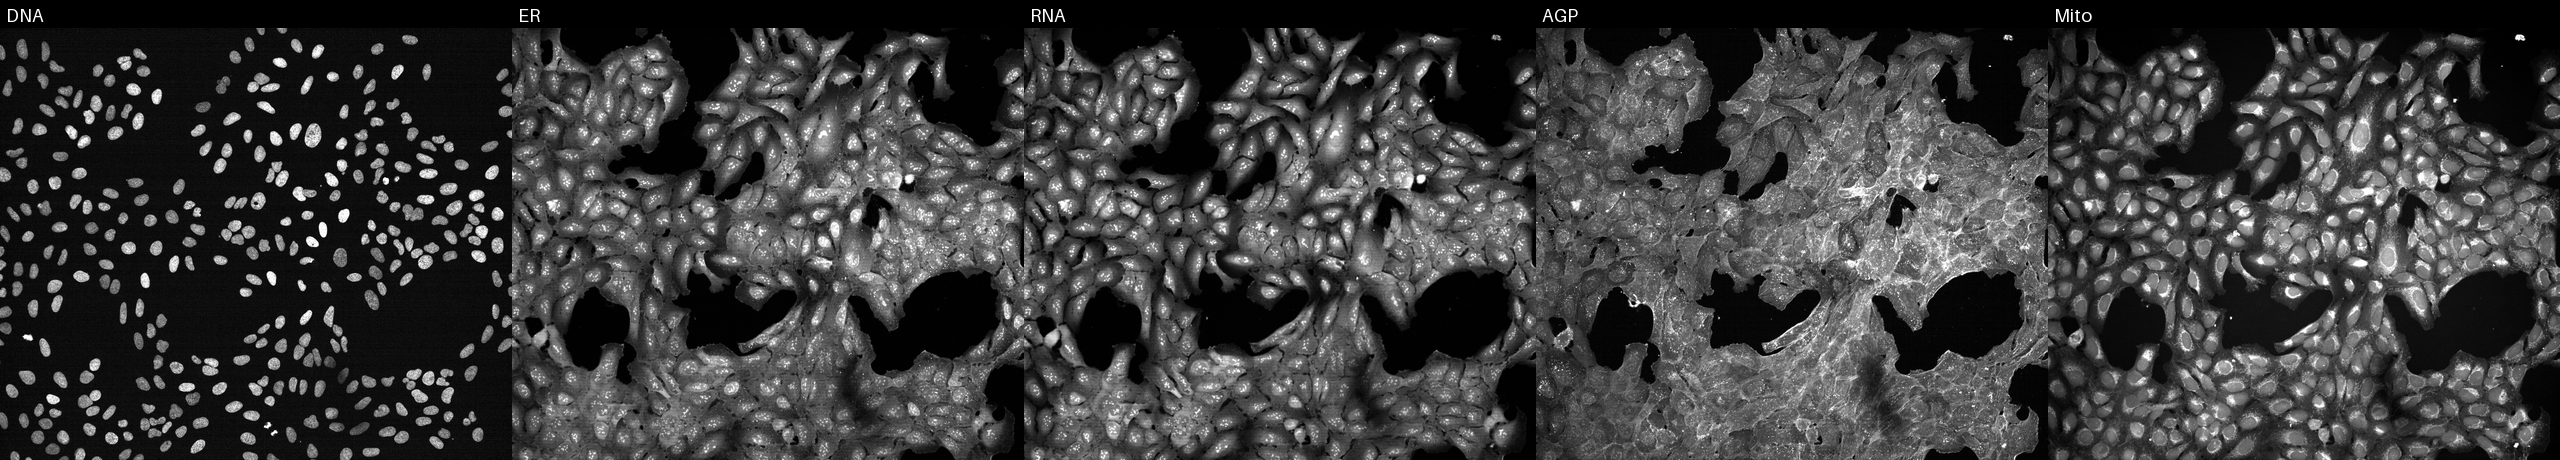
High-content fluorescence microscopy (Cell Painting). Cell line: U2OS. Perturbation: treated with a small-molecule compound (InChIKey FHPOTBQOUBMMCI-UHFFFAOYSA-N). From left to right: Hoechst 33342, concanavalin A, SYTO 14, phalloidin and WGA, MitoTracker.